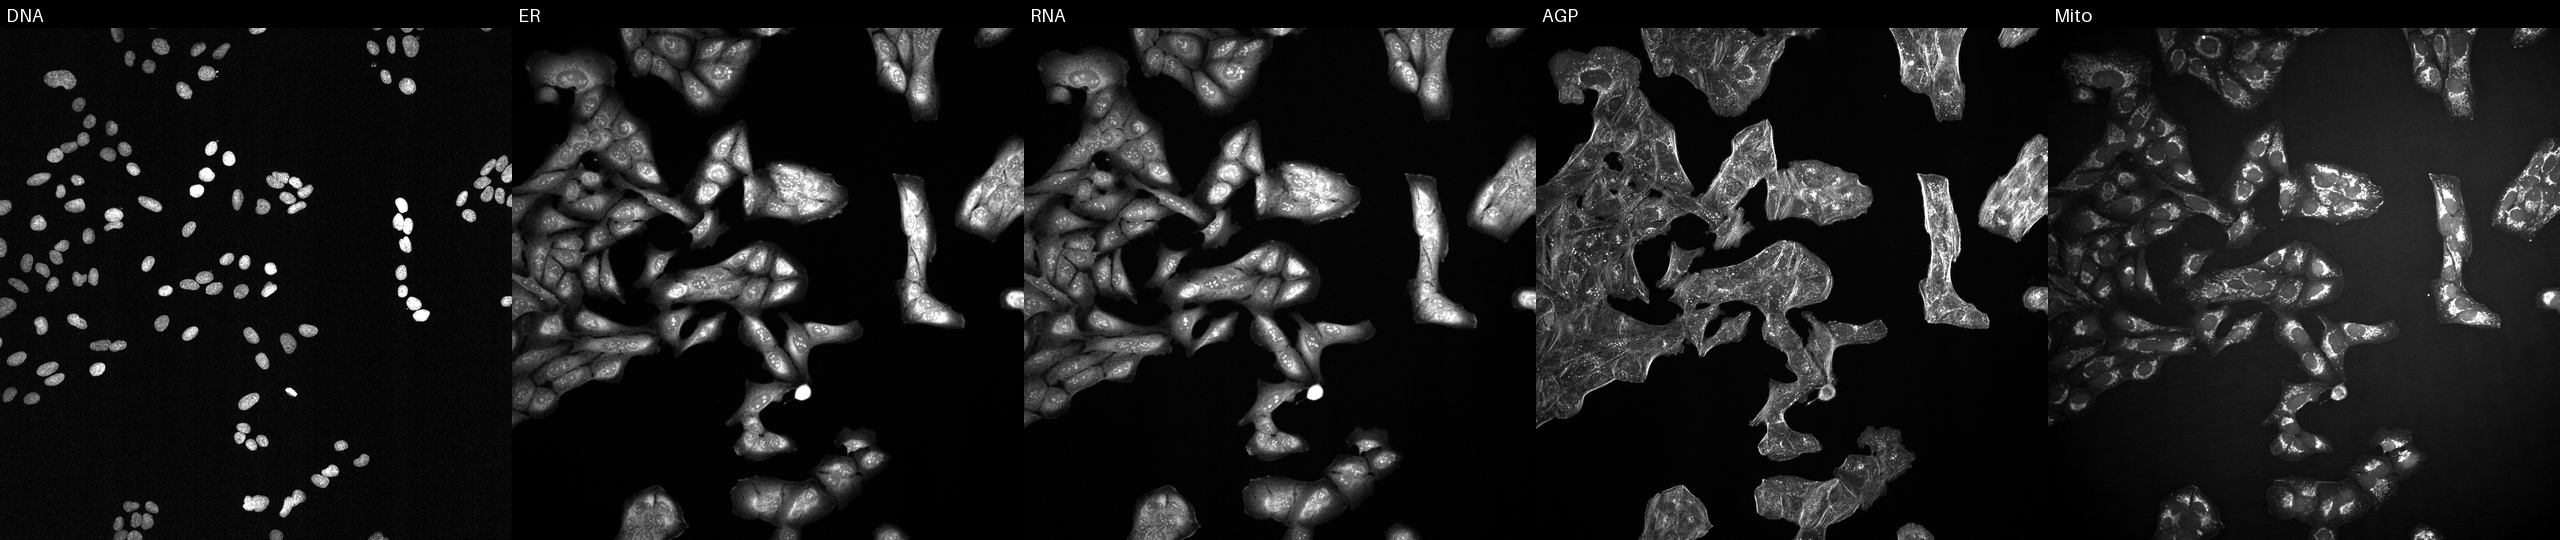
This image strip shows the five Cell Painting channels for a single field of U2OS cells exposed to a small-molecule compound (InChIKey DMWVGXGXHPOEPT-UHFFFAOYSA-N) [SMILES: COc1cc2[nH]cnc(=Nc3ccc(Oc4ccccc4)cc3)c2cc1OC]. Panels show, left to right, DNA, ER, RNA, AGP, and Mito. Source 2, plate 1053599503, well E02.